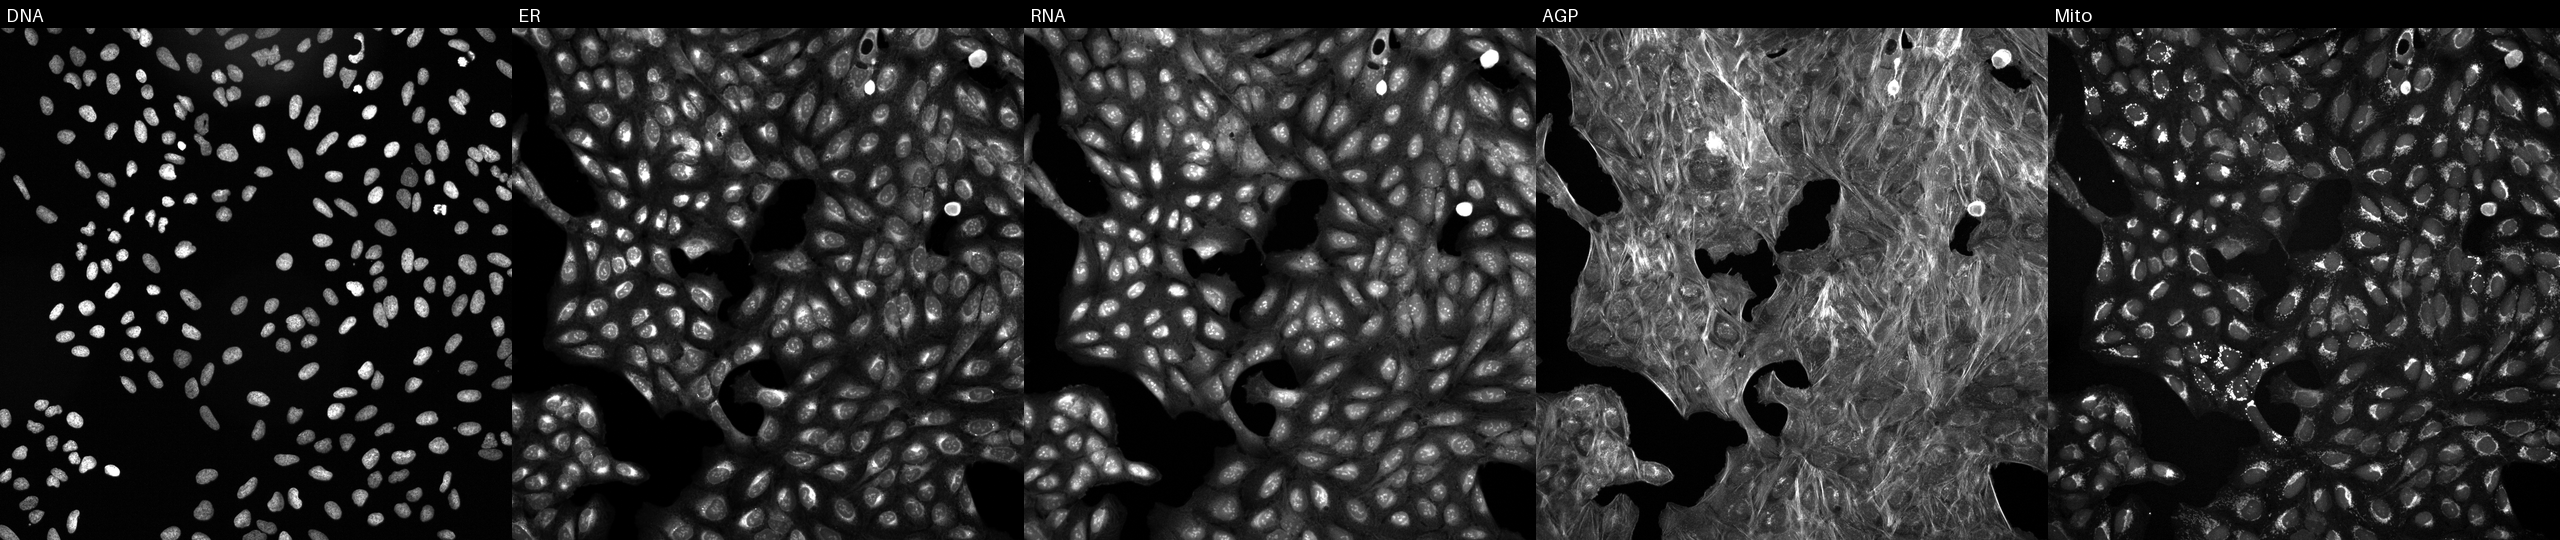
JUMP Cell Painting — COMPOUND plate. U2OS cells exposed to DMSO alone as a negative control (JUMP id JCP2022_033924). From left to right: DNA (nuclei); ER (endoplasmic reticulum); RNA (nucleoli and cytoplasmic RNA); AGP (actin cytoskeleton, Golgi, and plasma membrane); Mito (mitochondria). Source 6, plate 110000293083, well H02.